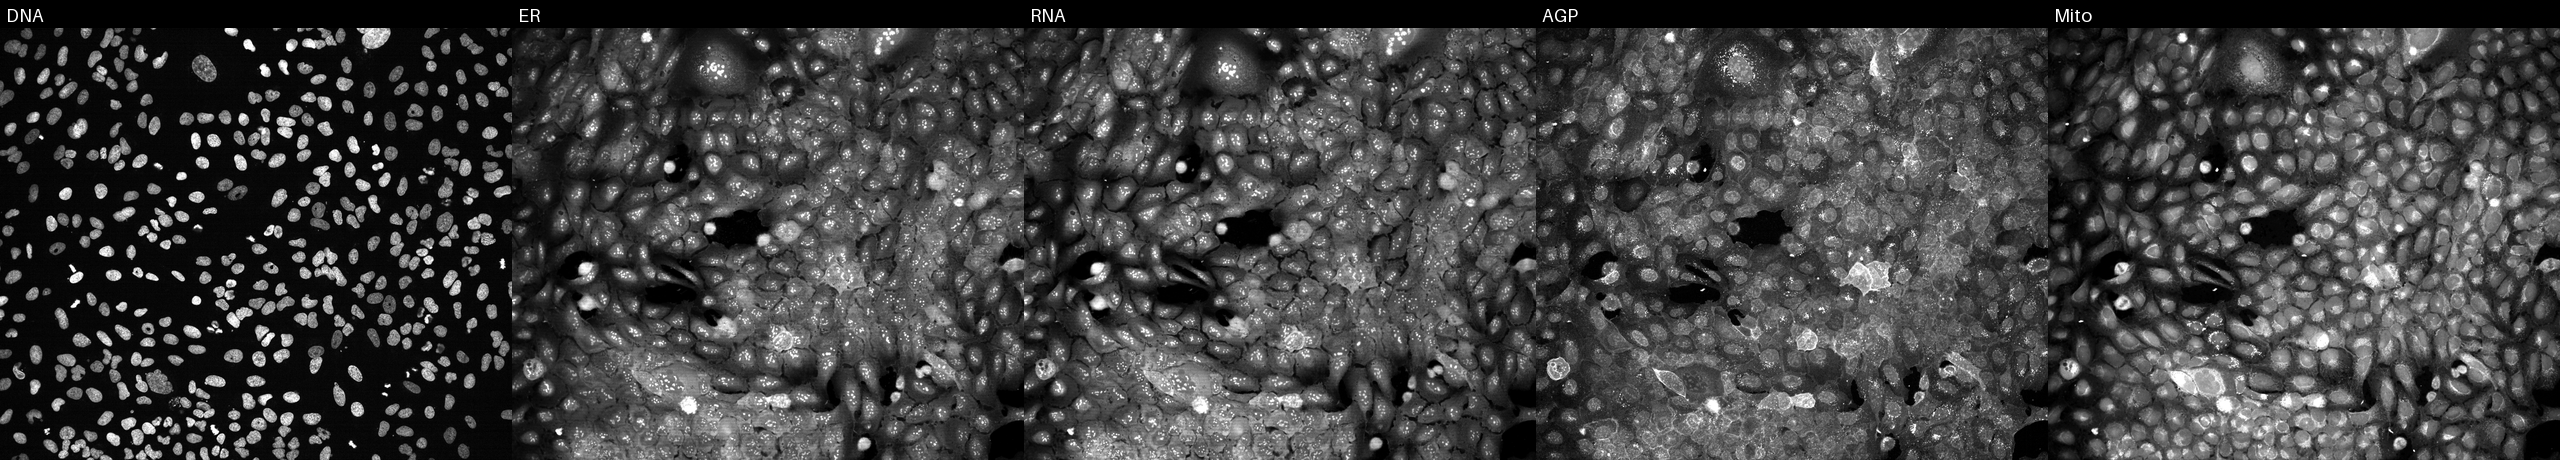
High-content fluorescence microscopy (Cell Painting). Cell line: U2OS. Perturbation: with MCEE knocked out by CRISPR (JUMP id JCP2022_804069). From left to right: DNA, ER, RNA, AGP, and Mito. Source 13, plate CP-CC9-R1-02, well F15.